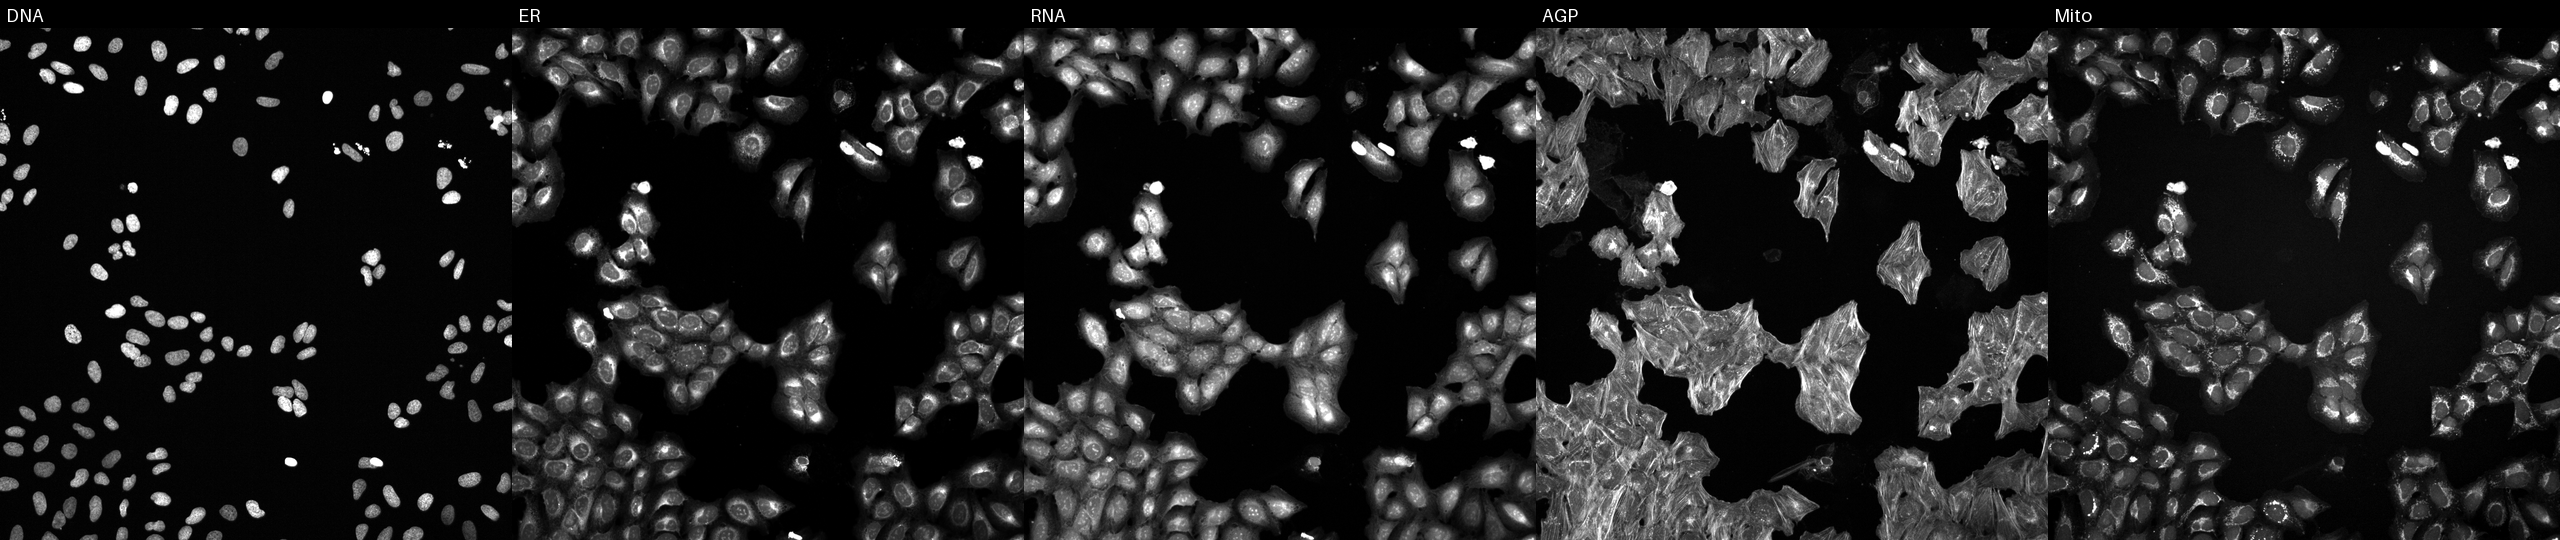
Panels show, left to right, Hoechst 33342, concanavalin A, SYTO 14, phalloidin and WGA, MitoTracker. U2OS osteosarcoma cells exposed to the positive-control compound NVS-PAK1-1 (JUMP id JCP2022_064022). Cell Painting assay, JUMP-CP dataset. Source 6, plate 110000294901, well J13.